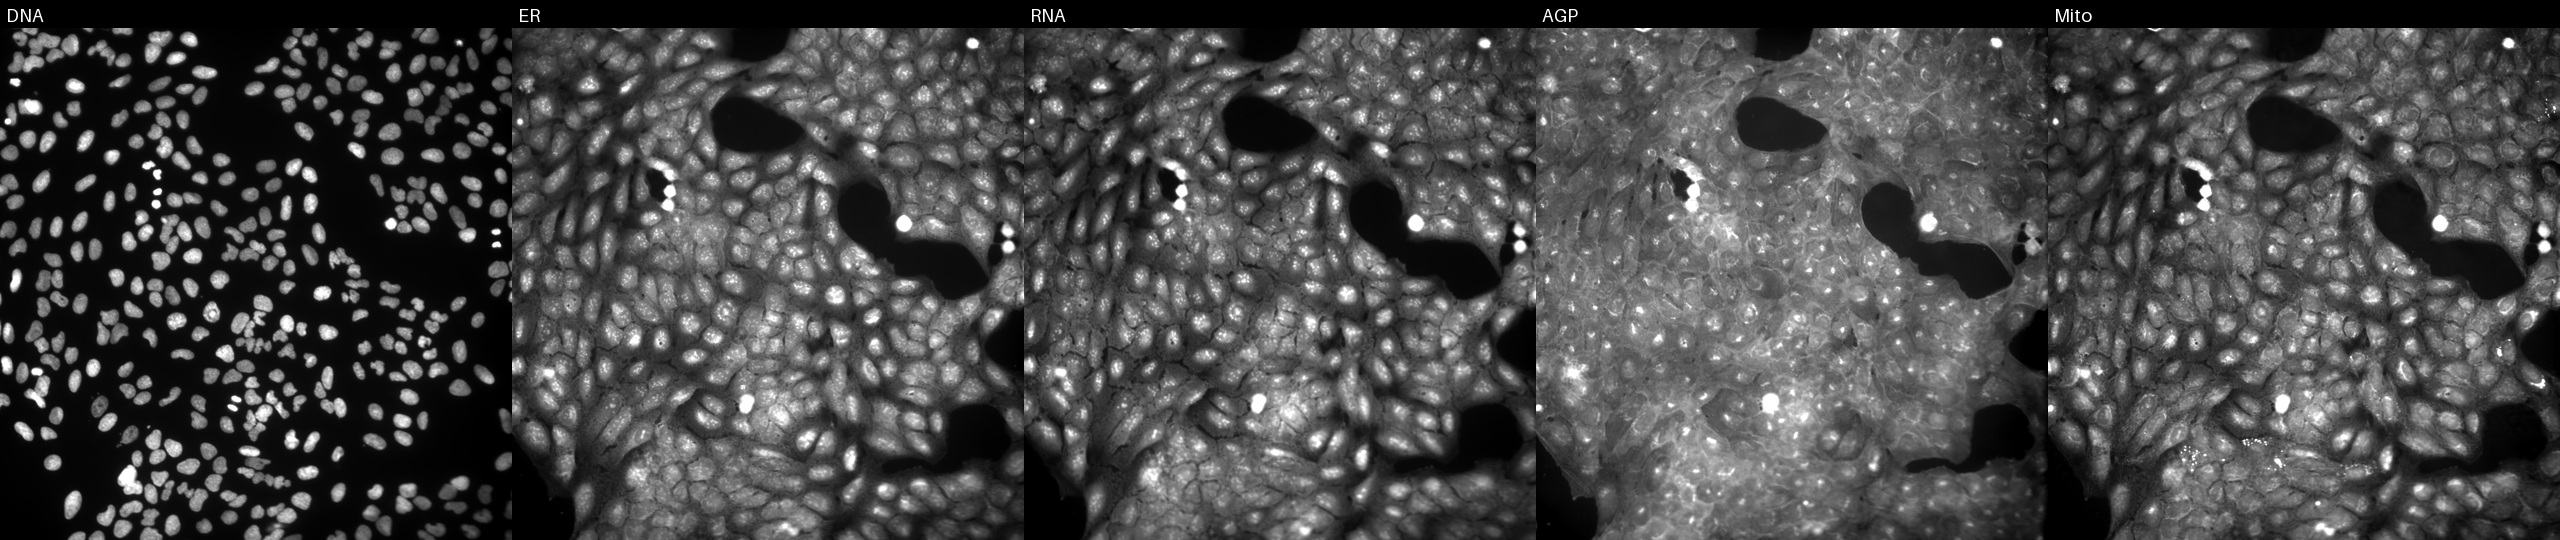
Five-channel Cell Painting image of U2OS cells exposed to a small-molecule compound (InChIKey YPLGLUKDESZURO-UHFFFAOYSA-N) (JUMP id JCP2022_109952). From left to right: DNA, ER, RNA, AGP, and Mito.